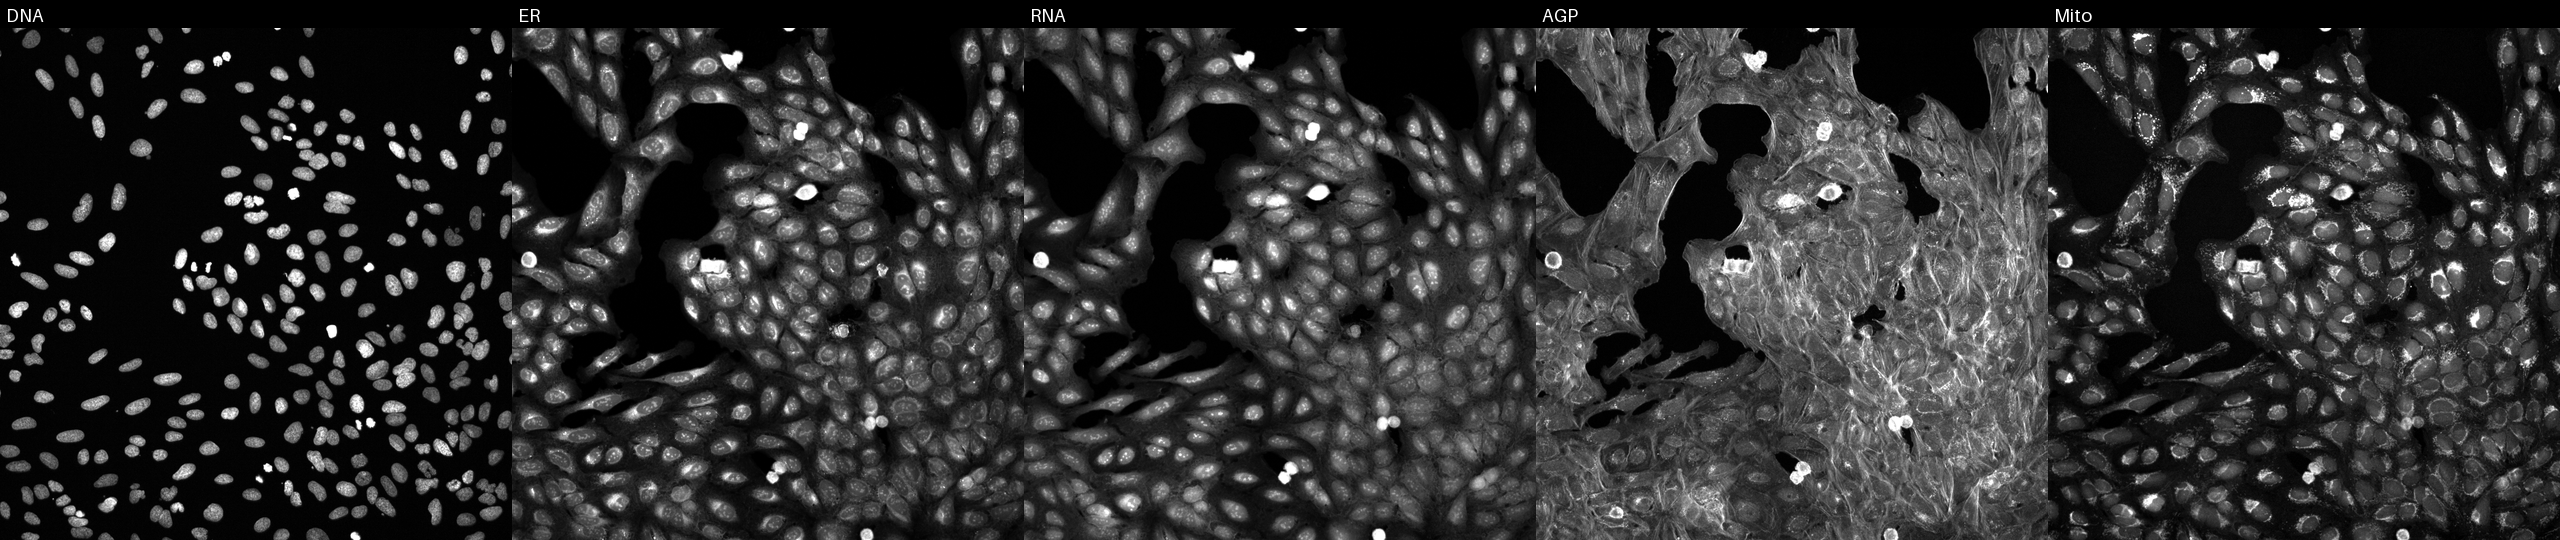
U2OS cells, Cell Painting assay, perturbed with a small-molecule compound. The five panels, left to right, show DNA, ER, RNA, AGP, and Mito. Each panel is percentile-stretched 16-bit fluorescence.